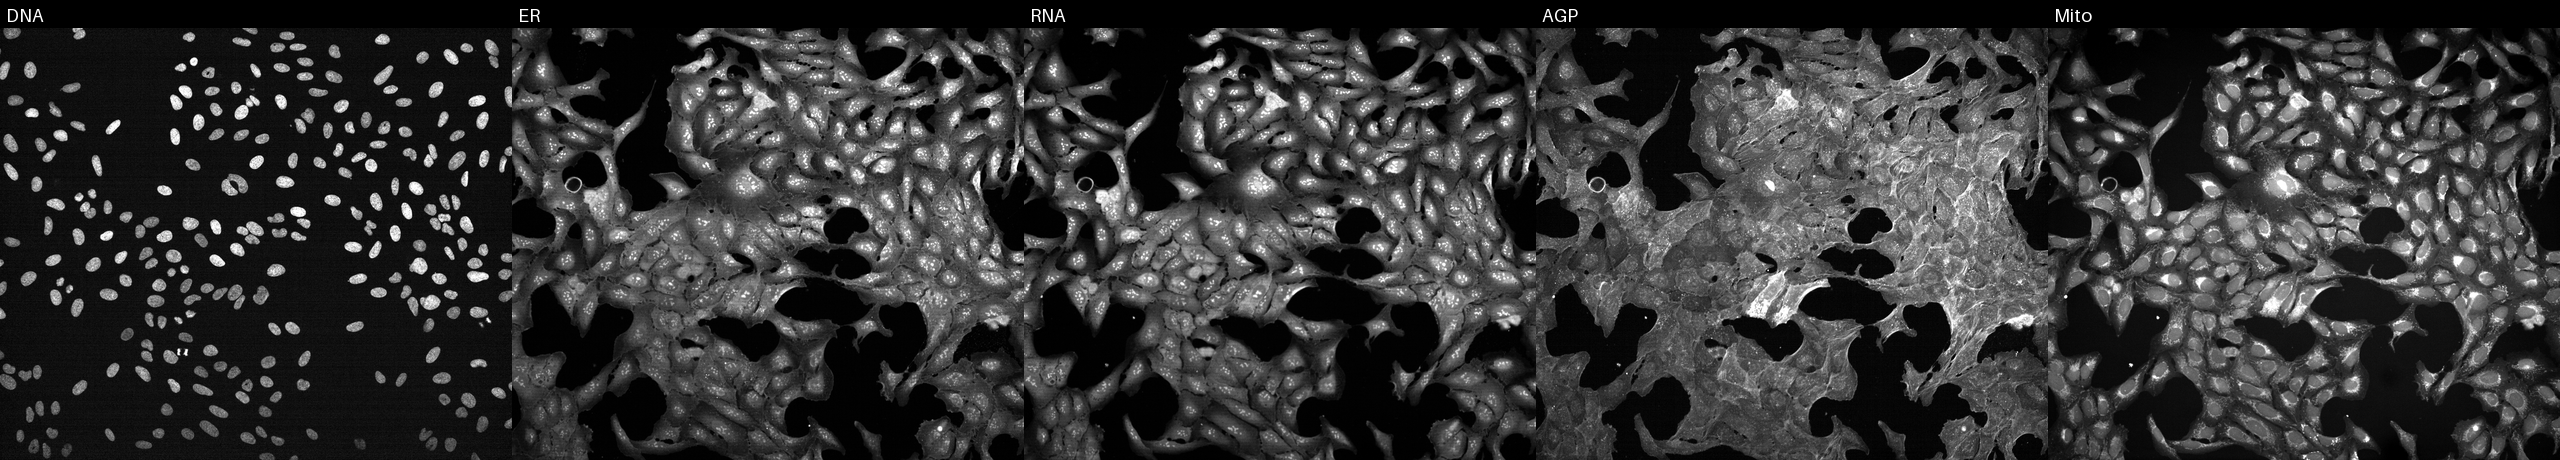
From left to right: DNA (nuclei); ER (endoplasmic reticulum); RNA (nucleoli and cytoplasmic RNA); AGP (actin cytoskeleton, Golgi, and plasma membrane); Mito (mitochondria). U2OS osteosarcoma cells perturbed with a small-molecule compound (InChIKey HKQYGTCOTHHOMP-UHFFFAOYSA-N) (JUMP id JCP2022_030831). Cell Painting assay, JUMP-CP dataset.